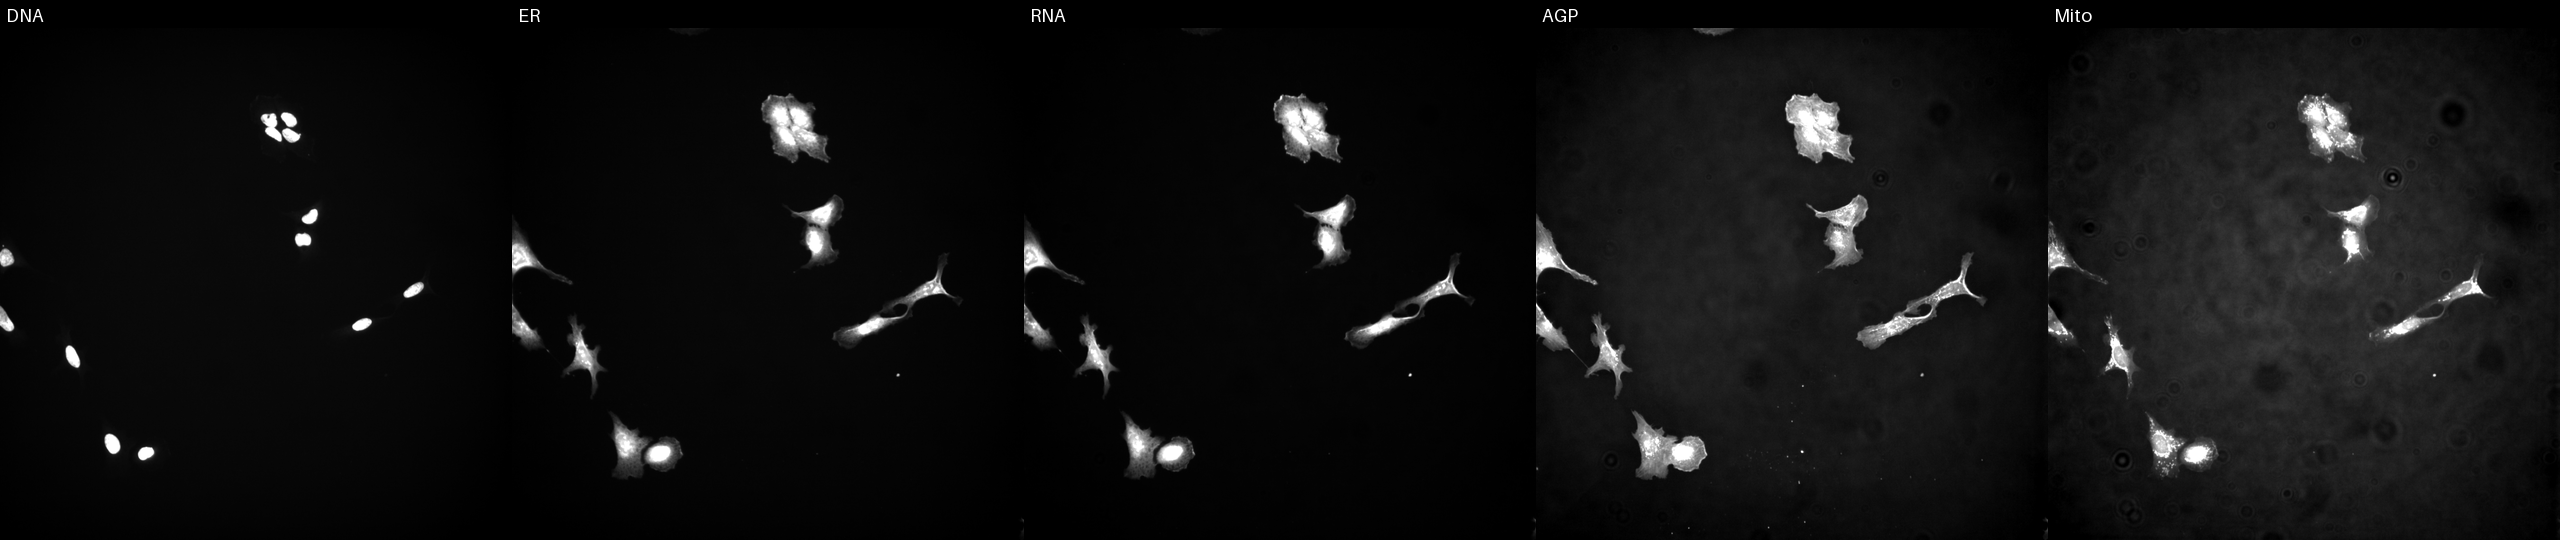
High-content fluorescence microscopy (Cell Painting). Cell line: U2OS. Perturbation: overexpressing MARK4 via ORF transduction. From left to right: Hoechst 33342, concanavalin A, SYTO 14, phalloidin and WGA, MitoTracker.